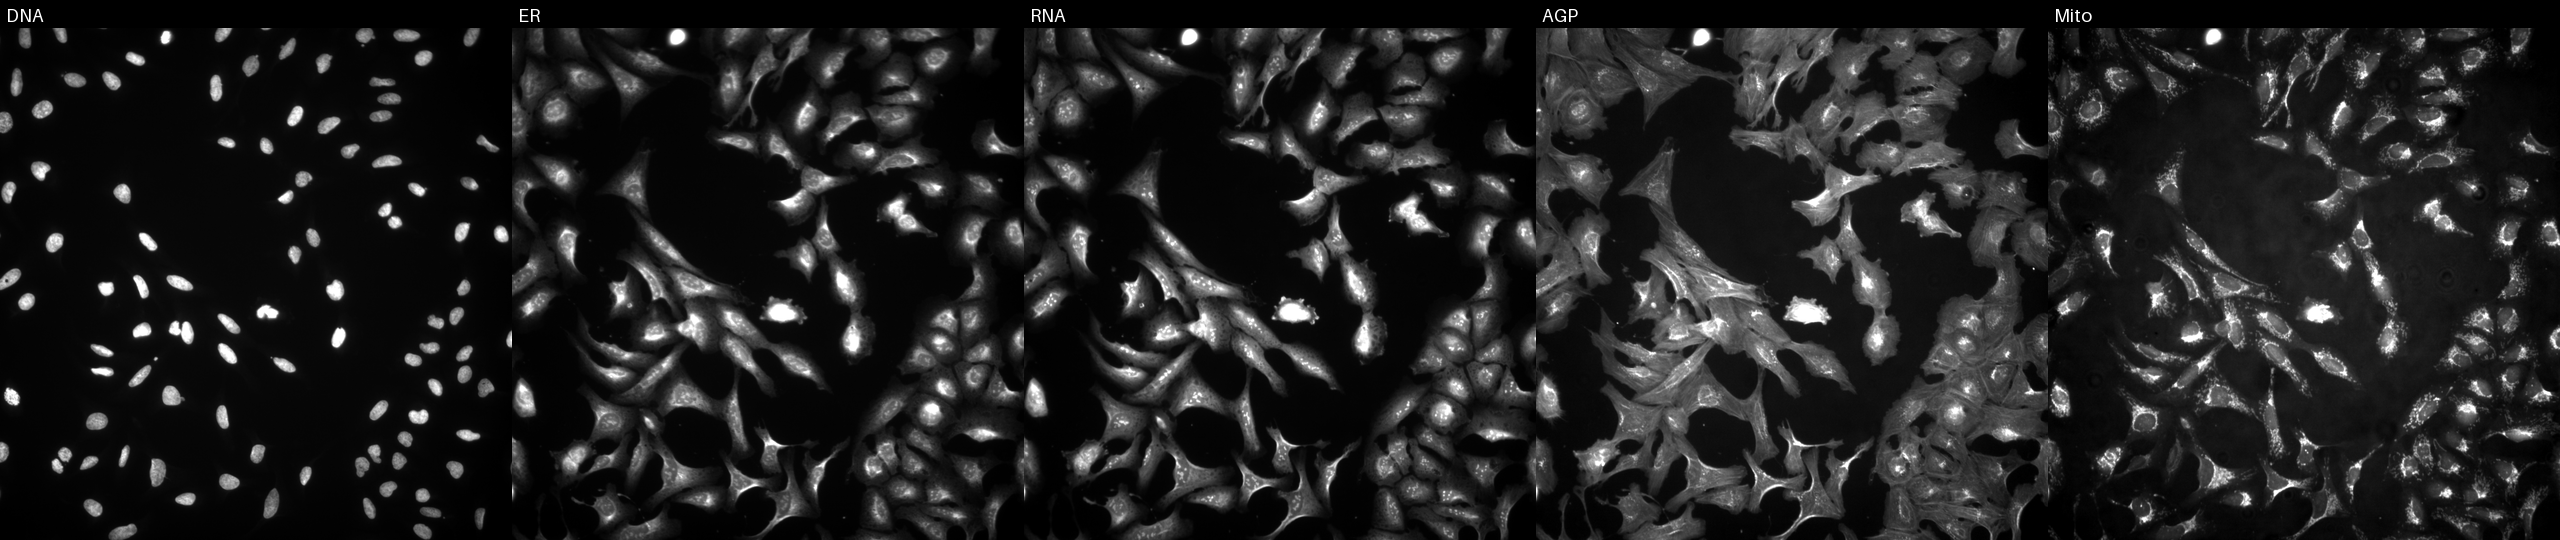
Channels (left→right): Hoechst 33342, concanavalin A, SYTO 14, phalloidin and WGA, MitoTracker. U2OS osteosarcoma cells with RTL6 overexpressed (ORF) (JUMP id JCP2022_911930). Cell Painting assay, JUMP-CP dataset.